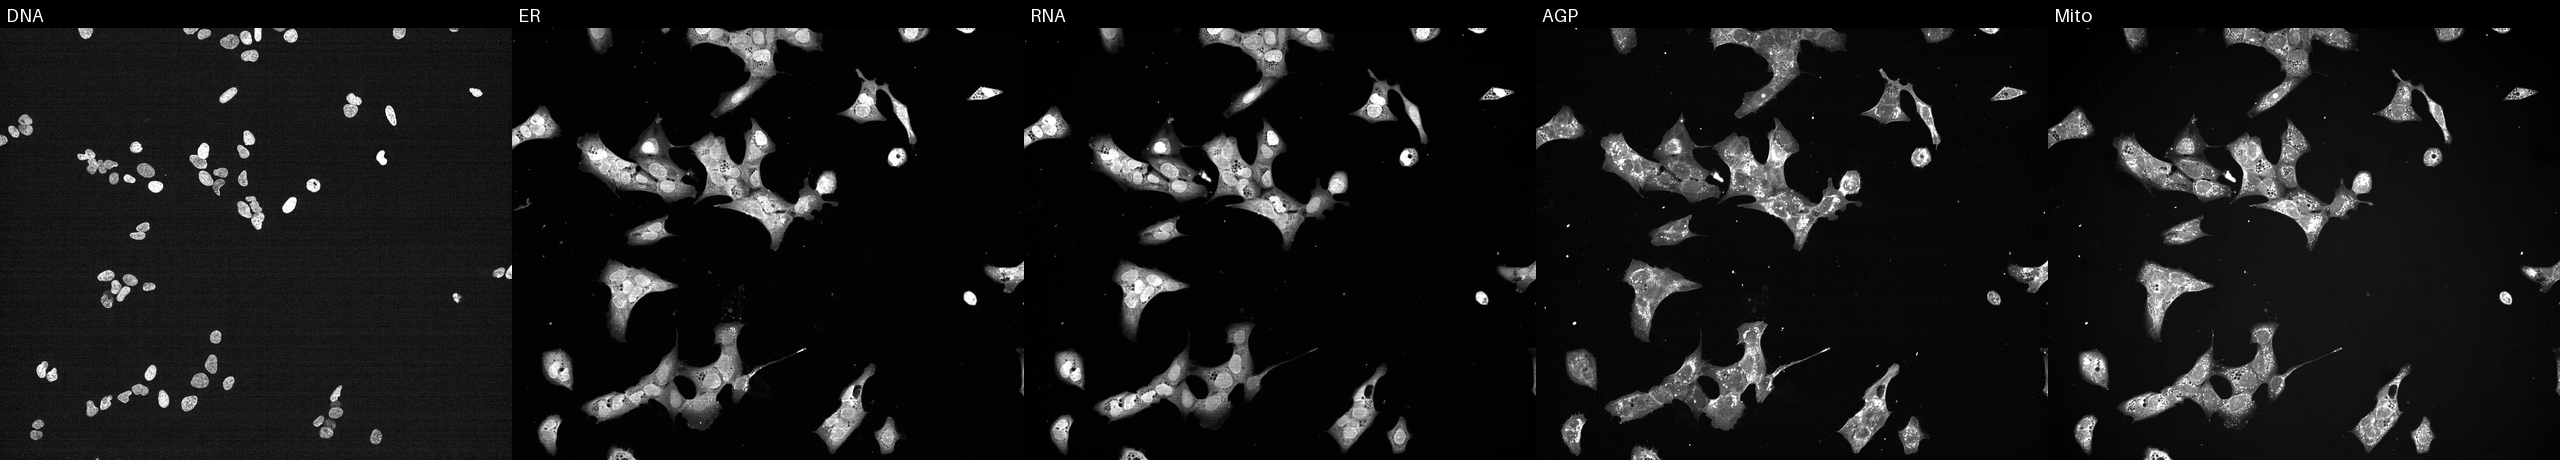
Five-channel Cell Painting image of U2OS cells treated with a small-molecule compound (InChIKey XLSYZSRXVVCHLS-UHFFFAOYSA-N). Panels show, left to right, DNA (nuclei); ER (endoplasmic reticulum); RNA (nucleoli and cytoplasmic RNA); AGP (actin cytoskeleton, Golgi, and plasma membrane); Mito (mitochondria). Source 7, plate CP2-SC1-25, well H11.